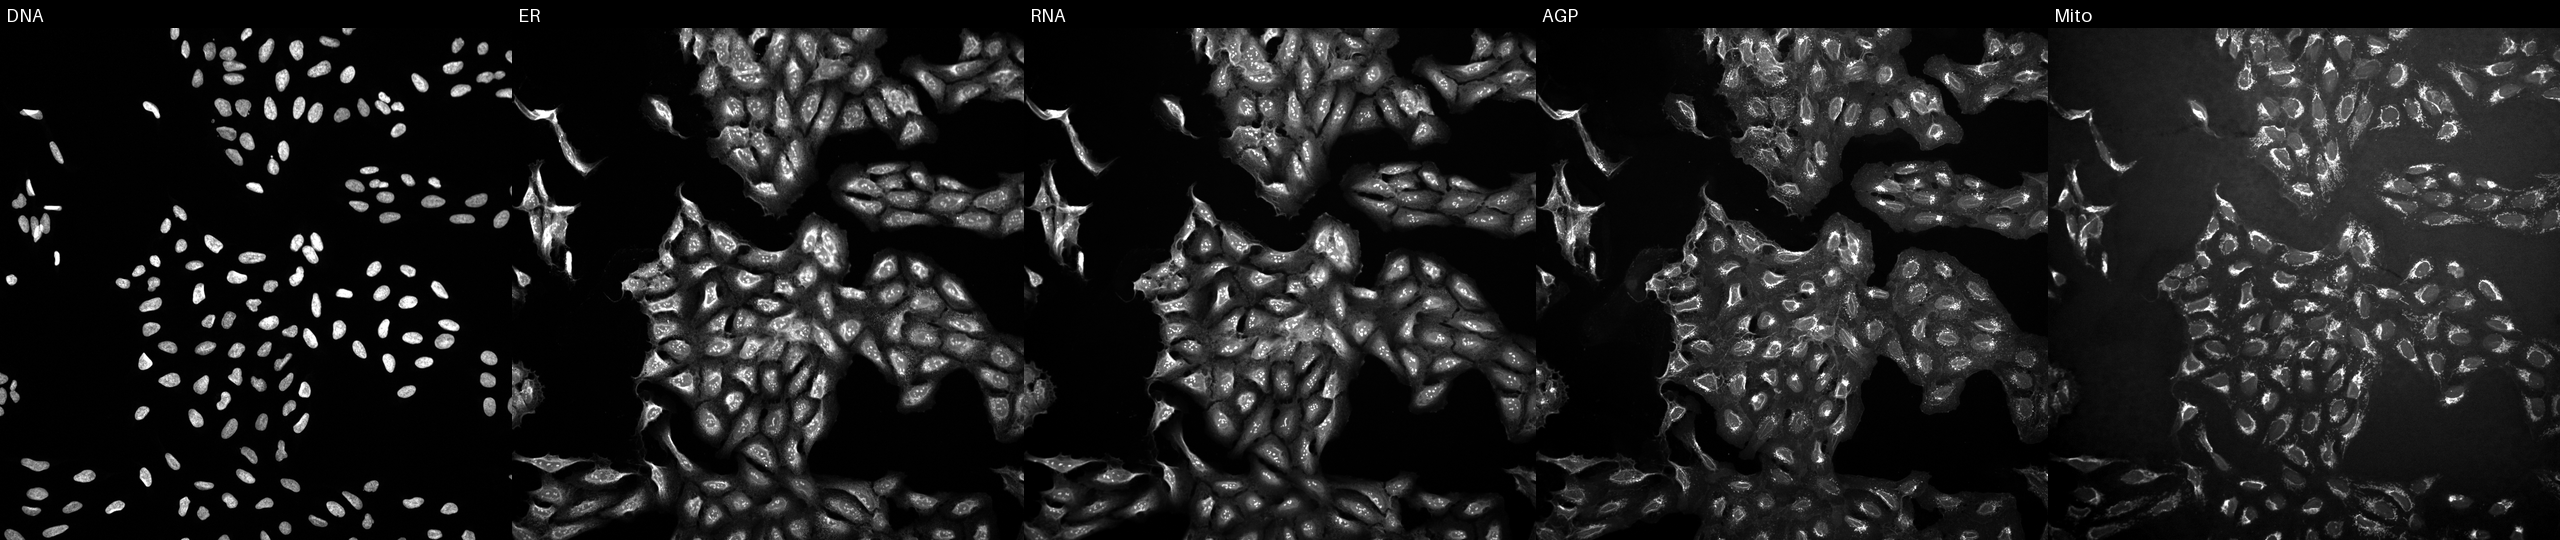
Five-channel Cell Painting image of U2OS cells exposed to a small-molecule compound (InChIKey BCZUAADEACICHN-UHFFFAOYSA-N) (JUMP id JCP2022_005529). Panels show, left to right, DNA, ER, RNA, AGP, and Mito.